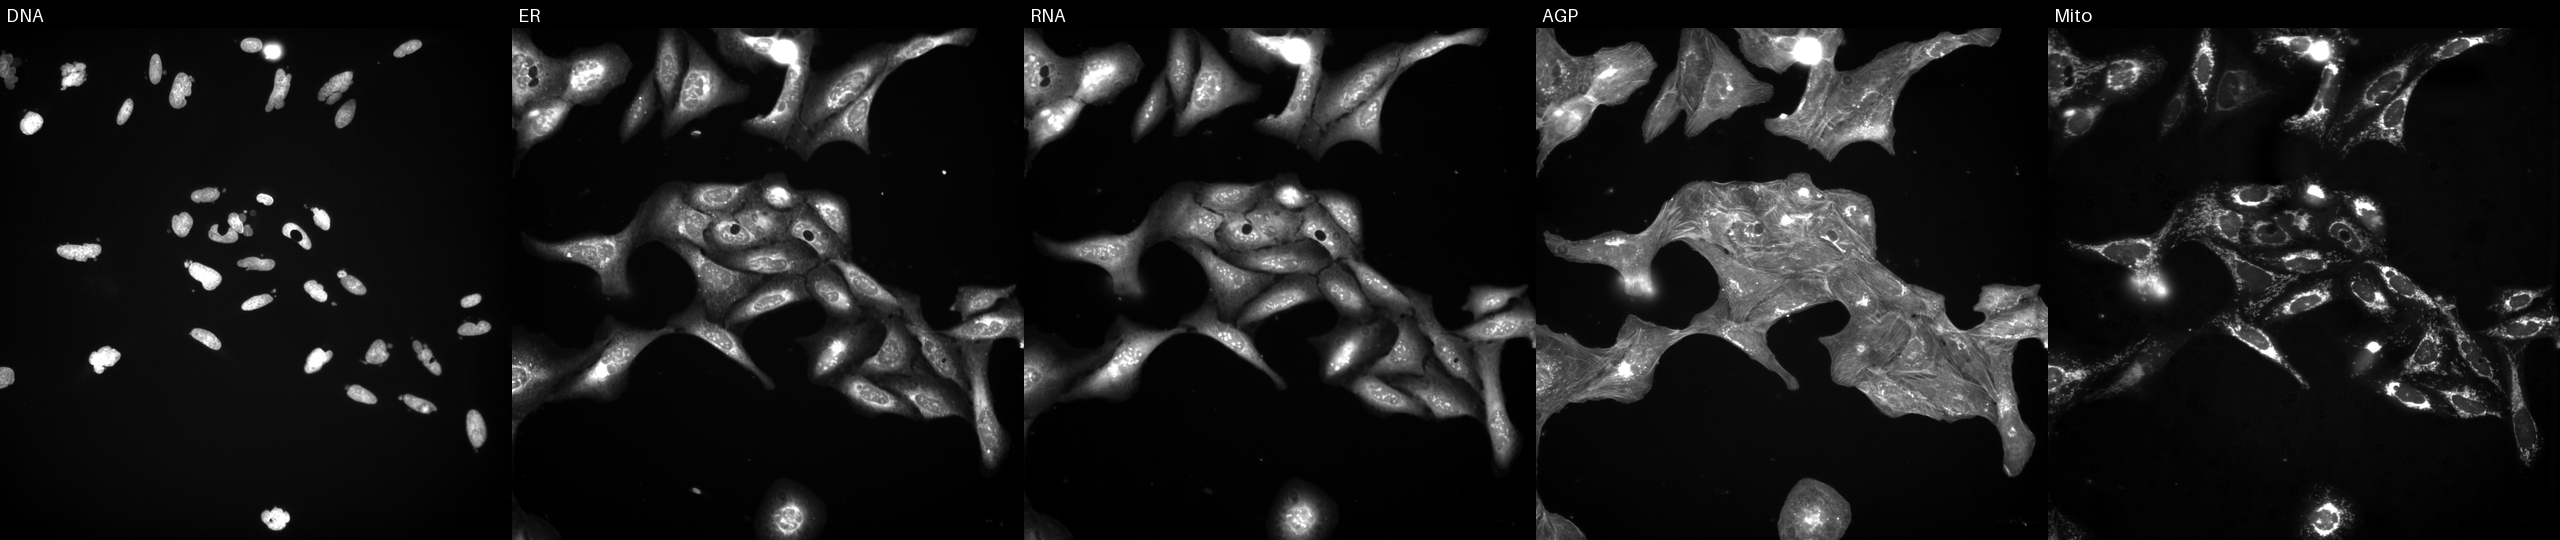
Panels show, left to right, DNA (nuclei); ER (endoplasmic reticulum); RNA (nucleoli and cytoplasmic RNA); AGP (actin cytoskeleton, Golgi, and plasma membrane); Mito (mitochondria). U2OS osteosarcoma cells exposed to a small-molecule compound (JUMP id JCP2022_046462). Cell Painting assay, JUMP-CP dataset. Source 3, plate JCPQC053, well J07.